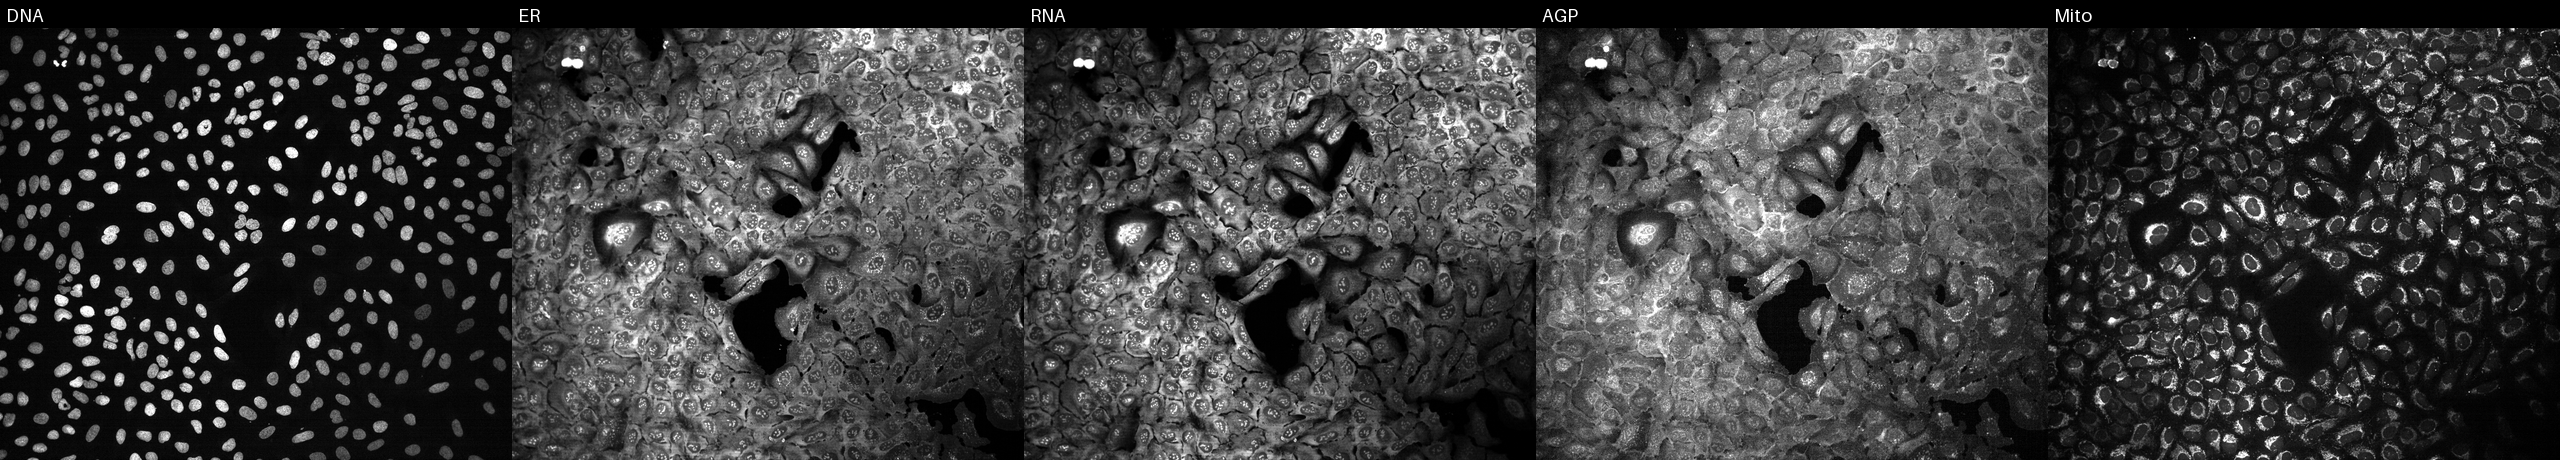
This image strip shows the five Cell Painting channels for a single field of U2OS cells with LPO knocked out by CRISPR (JUMP id JCP2022_803892). From left to right: Hoechst 33342, concanavalin A, SYTO 14, phalloidin and WGA, MitoTracker. Source 13, plate CP-CC9-R3-01, well O20.